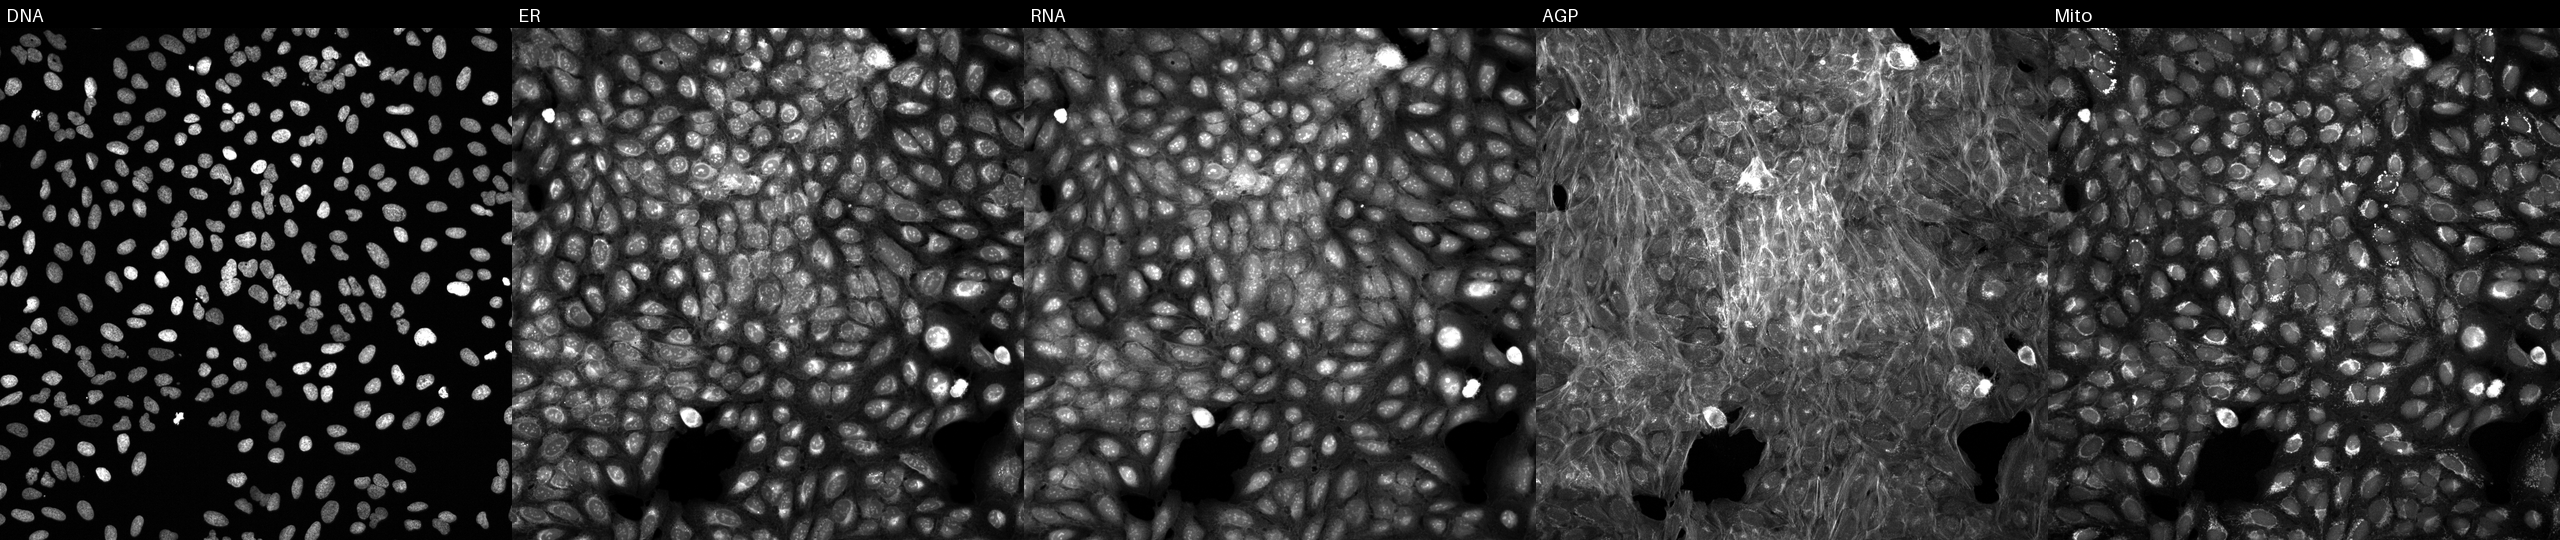
High-content fluorescence microscopy (Cell Painting). Cell line: U2OS. Perturbation: treated with a small-molecule compound (InChIKey HWHLPVGTWGOCJO-UHFFFAOYSA-N) (JUMP id JCP2022_033012). From left to right: DNA, ER, RNA, AGP, and Mito.